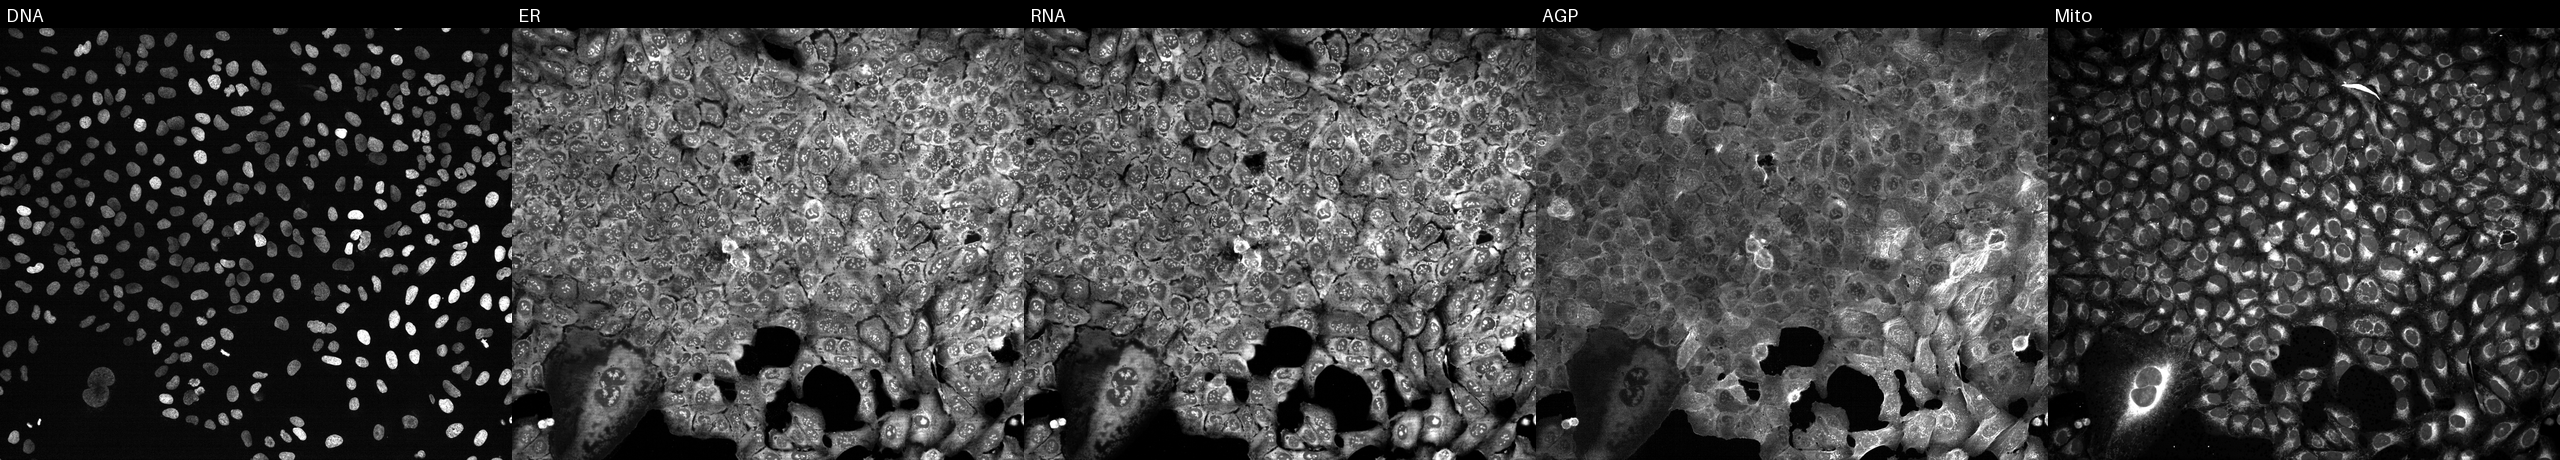
Five-channel Cell Painting image of U2OS cells CRISPR-edited to disrupt AGBL2. Panels show, left to right, DNA, ER, RNA, AGP, and Mito.